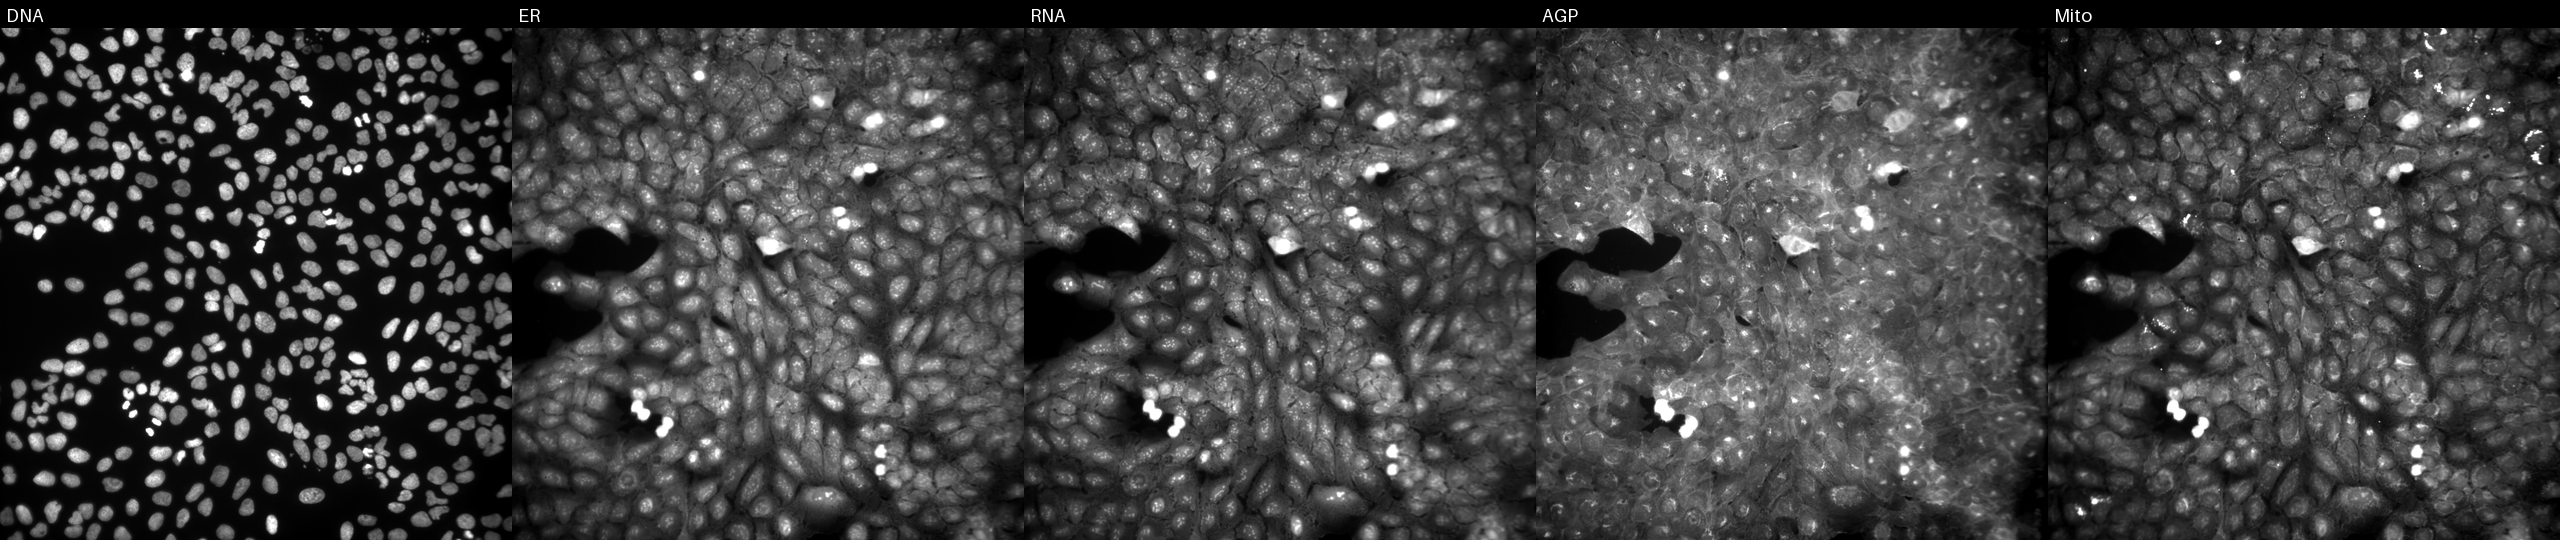
JUMP Cell Painting — COMPOUND plate. U2OS cells exposed to a small-molecule compound (InChIKey OZBUVGDDVYJNJG-UHFFFAOYSA-N) (JUMP id JCP2022_067054). Channels (left→right): Hoechst 33342, concanavalin A, SYTO 14, phalloidin and WGA, MitoTracker.